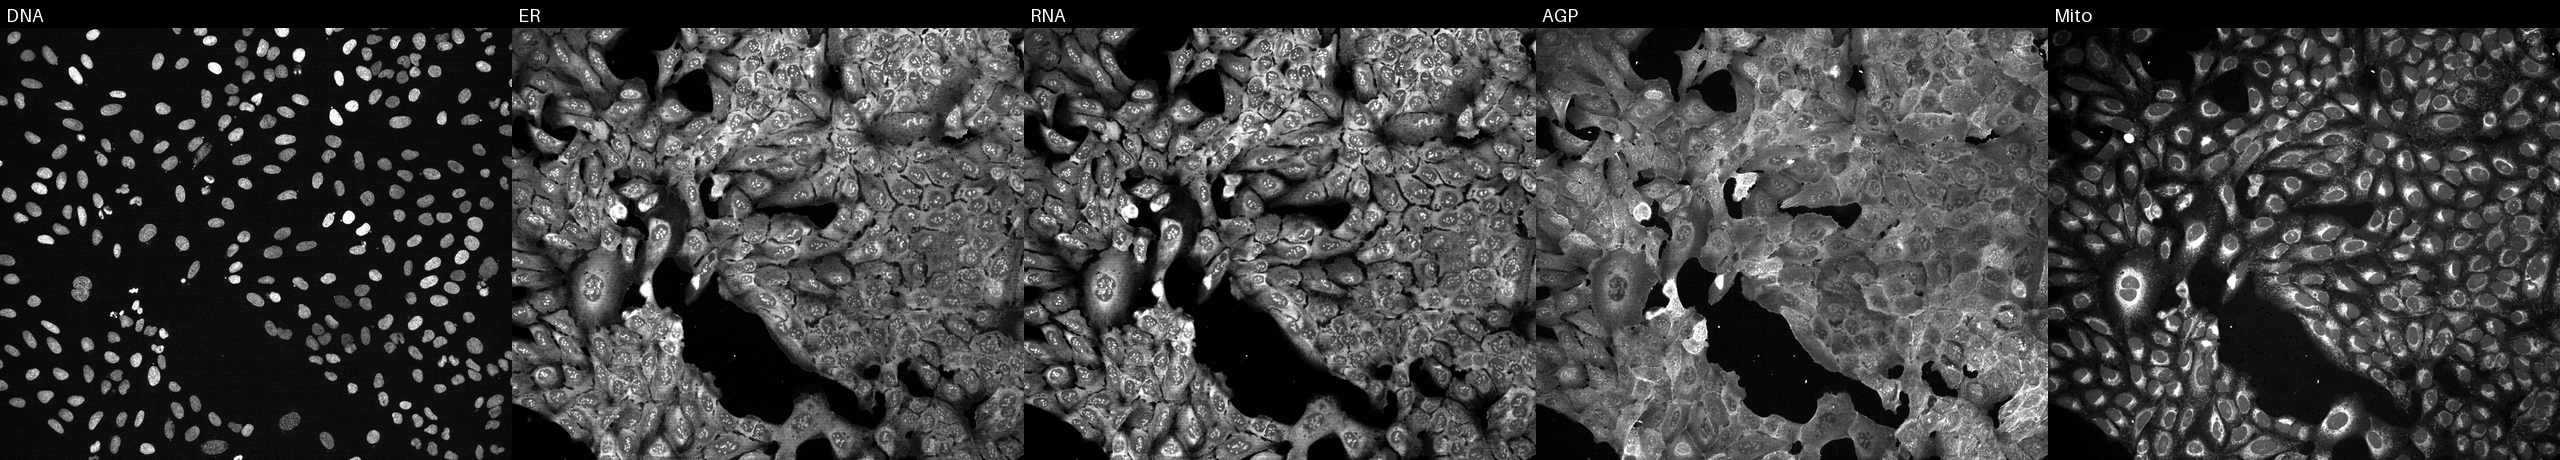
Five-channel Cell Painting image of U2OS cells with LIPM knocked out by CRISPR. From left to right: DNA (nuclei); ER (endoplasmic reticulum); RNA (nucleoli and cytoplasmic RNA); AGP (actin cytoskeleton, Golgi, and plasma membrane); Mito (mitochondria).